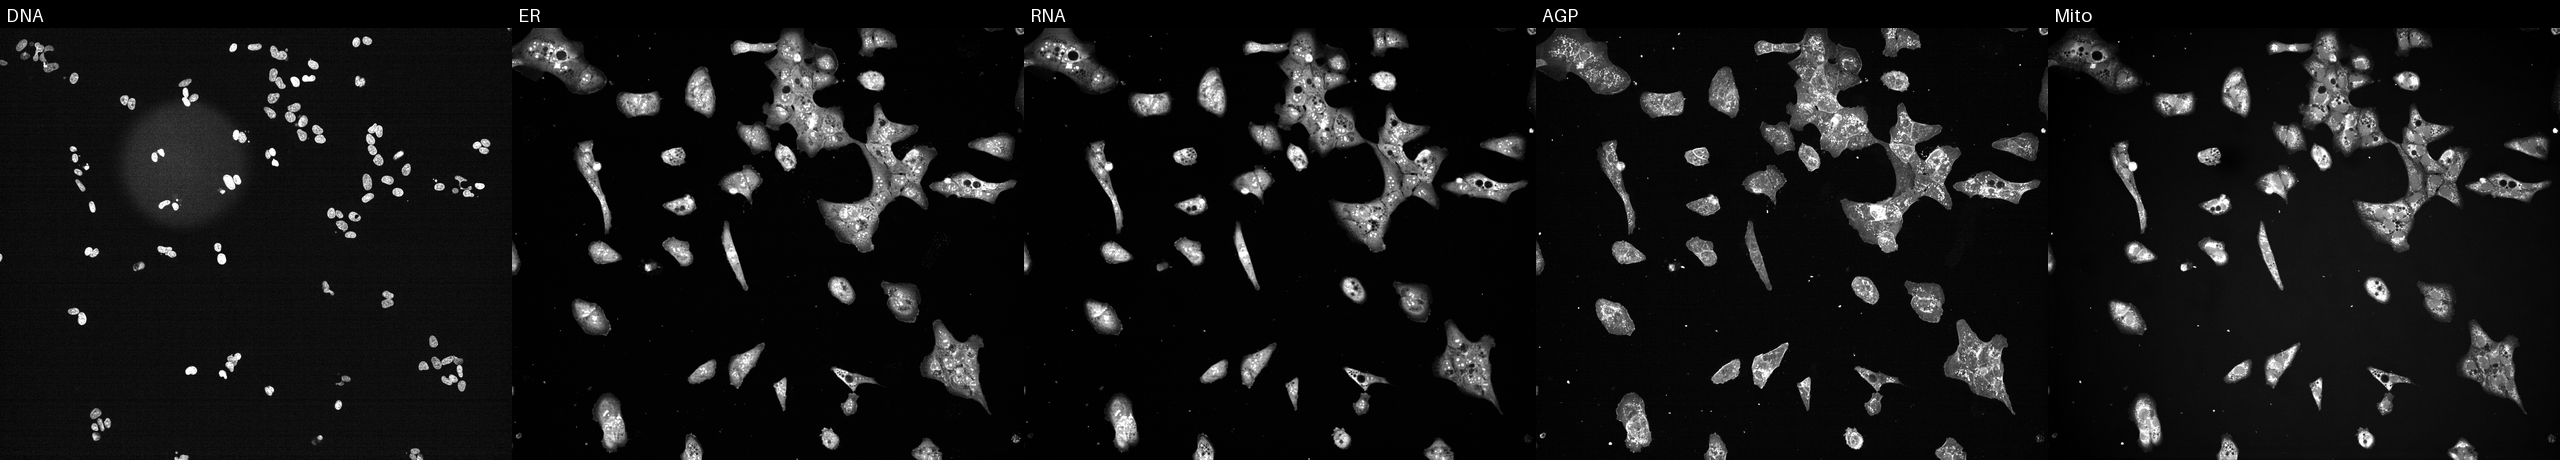
U2OS cells, Cell Painting assay, exposed to a small-molecule compound (InChIKey SCELLOWTHJGVIC-UHFFFAOYSA-N) (JUMP id JCP2022_082234). The five panels, left to right, show Hoechst 33342, concanavalin A, SYTO 14, phalloidin and WGA, MitoTracker. Each panel is percentile-stretched 16-bit fluorescence.